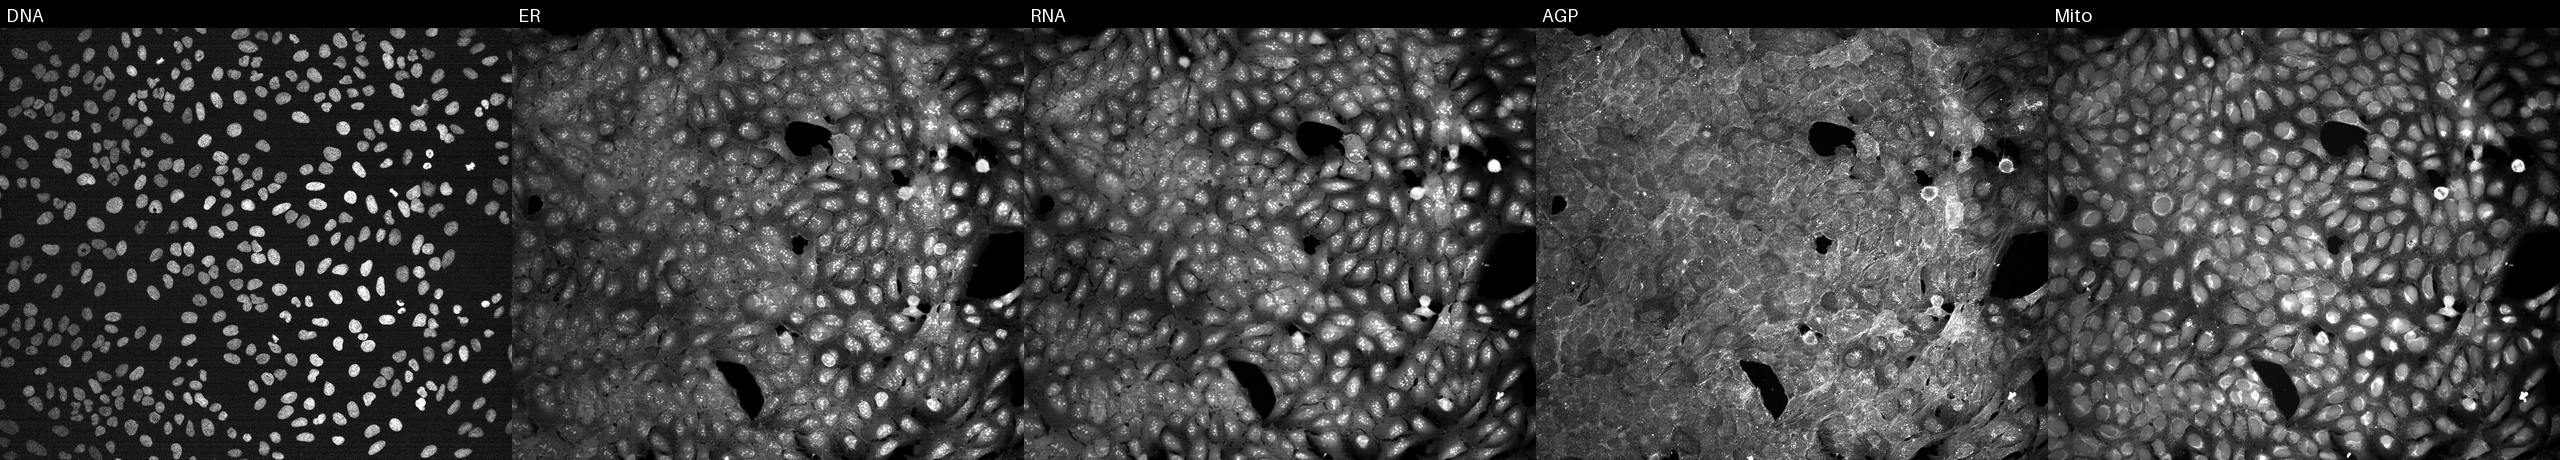
The five panels, left to right, show DNA (nuclei); ER (endoplasmic reticulum); RNA (nucleoli and cytoplasmic RNA); AGP (actin cytoskeleton, Golgi, and plasma membrane); Mito (mitochondria). U2OS osteosarcoma cells perturbed with a small-molecule compound. Cell Painting assay, JUMP-CP dataset. Source 7, plate CP1-SC1-25, well F03.